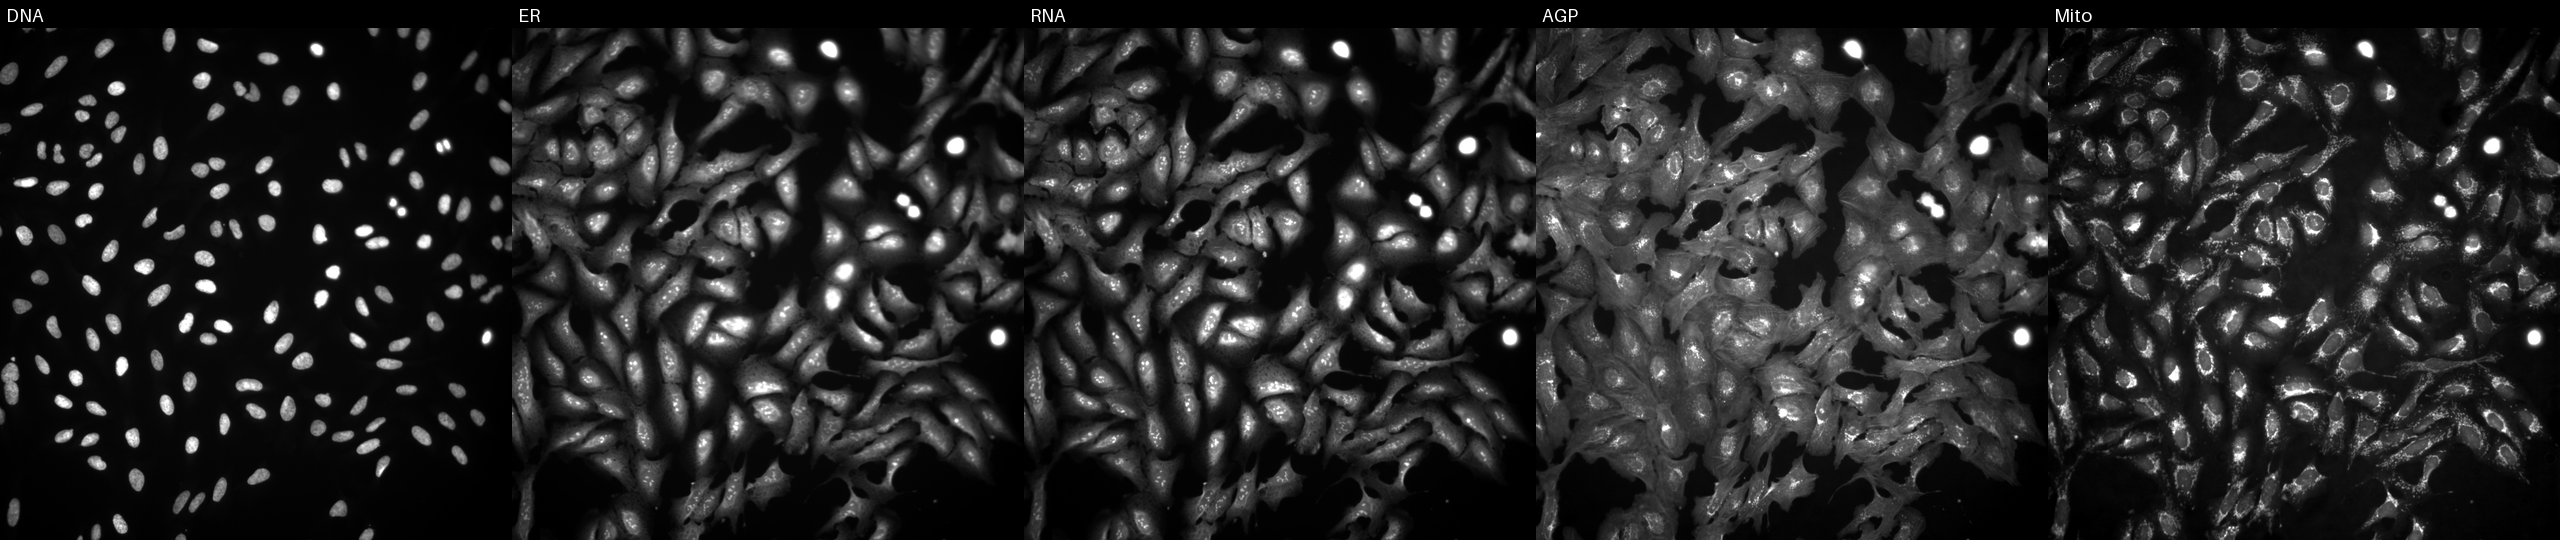
JUMP Cell Painting — ORF plate. U2OS cells overexpressing CREM via ORF transduction (JUMP id JCP2022_905644). From left to right: DNA (nuclei); ER (endoplasmic reticulum); RNA (nucleoli and cytoplasmic RNA); AGP (actin cytoskeleton, Golgi, and plasma membrane); Mito (mitochondria). Source 4, plate BR00117035, well E22.